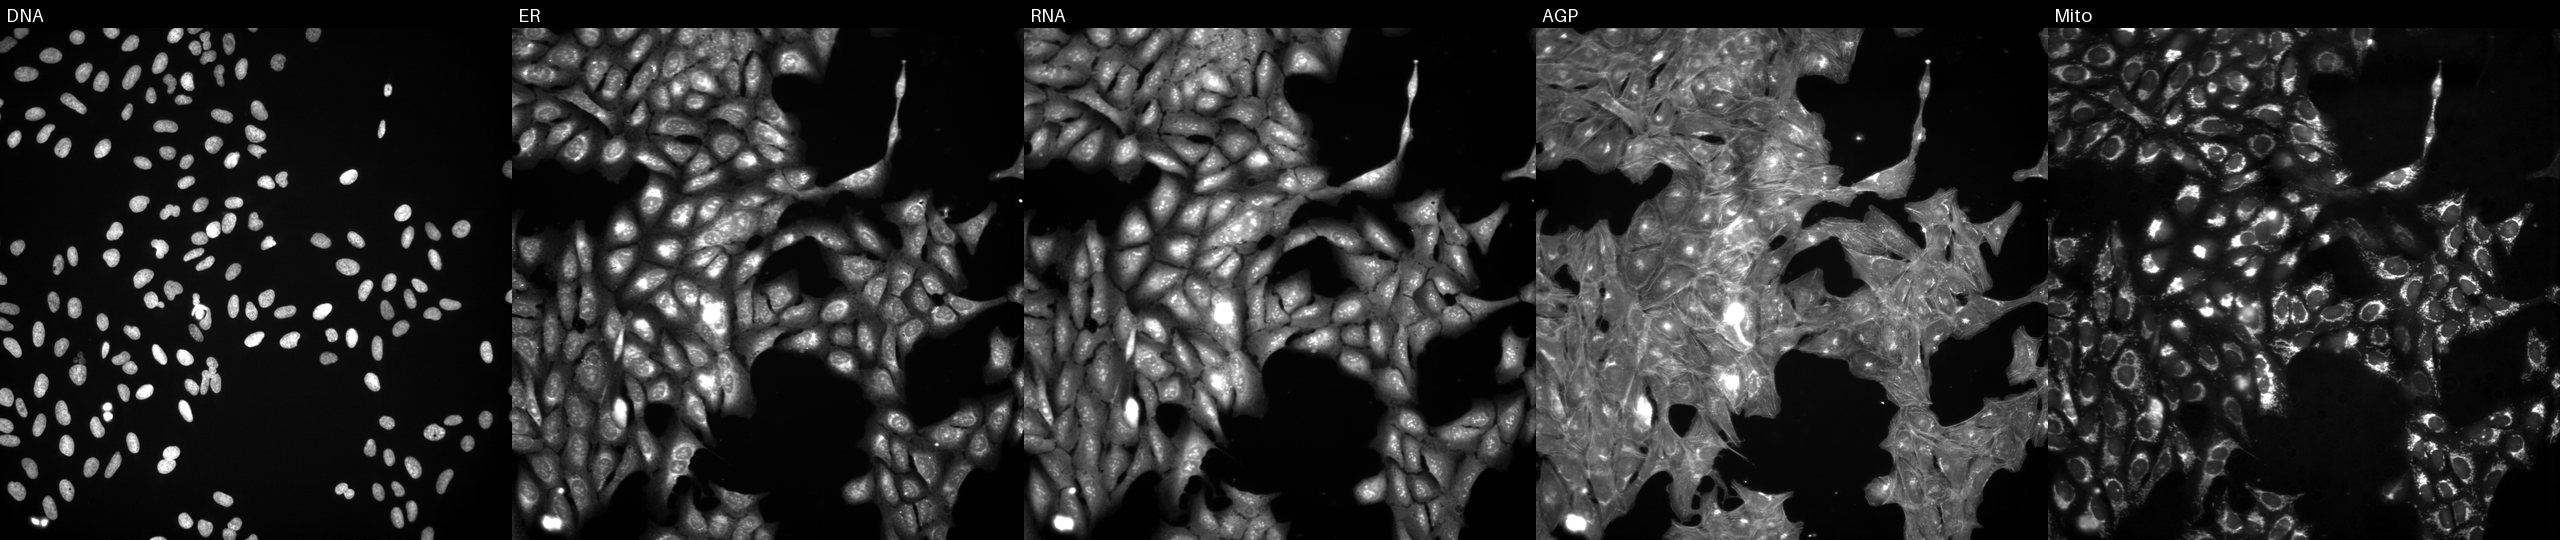
JUMP Cell Painting — TARGET2 plate. U2OS cells exposed to a small-molecule compound (InChIKey HAQDEJPEAKWAAM-UHFFFAOYSA-N) (JUMP id JCP2022_028940). Channels (left→right): Hoechst 33342, concanavalin A, SYTO 14, phalloidin and WGA, MitoTracker.